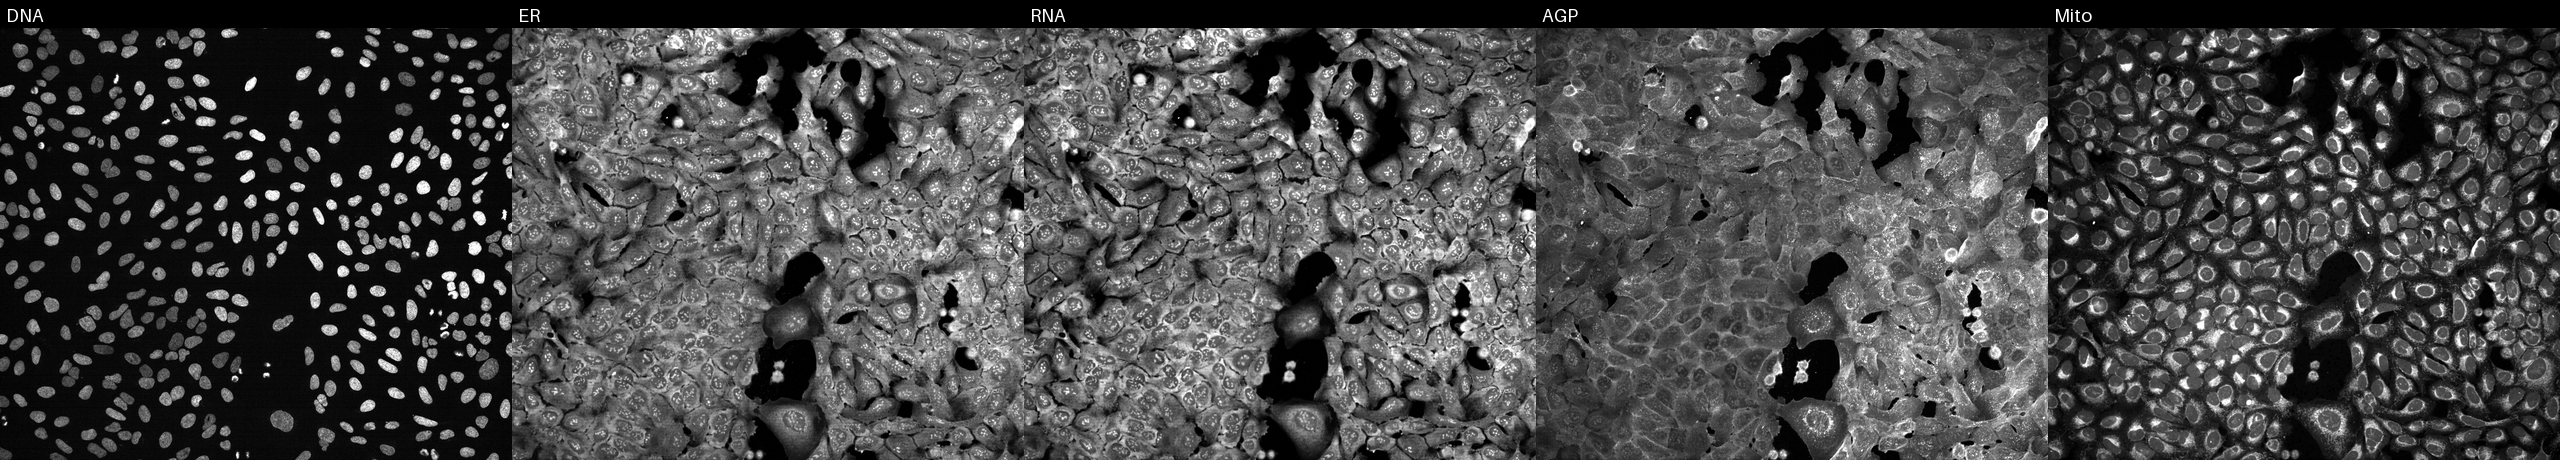
U2OS cells, Cell Painting assay, with TOB1 knocked out by CRISPR. From left to right: DNA, ER, RNA, AGP, and Mito. Each panel is percentile-stretched 16-bit fluorescence.